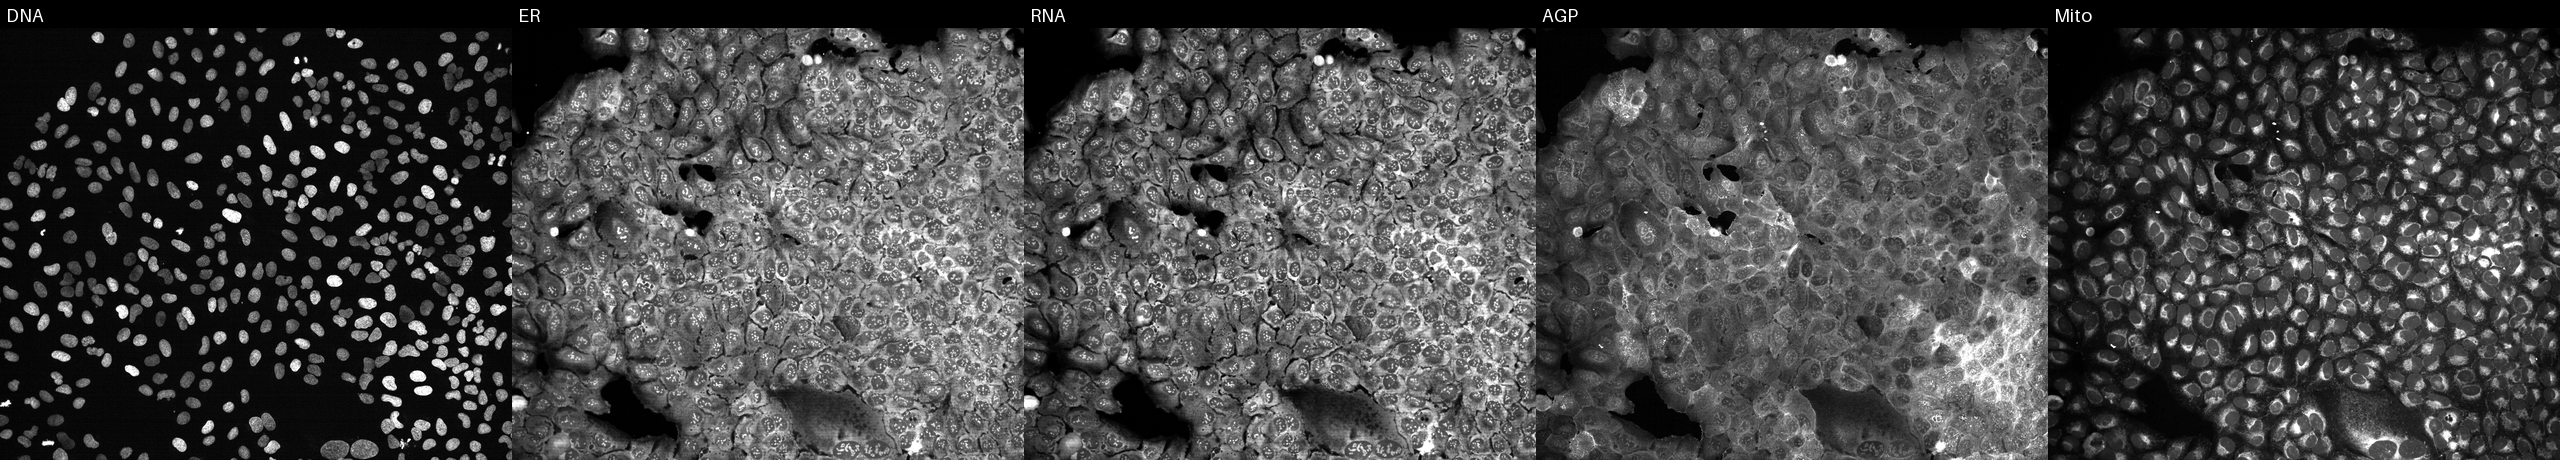
This image strip shows the five Cell Painting channels for a single field of U2OS cells following CRISPR knockout of SRR. Channels (left→right): DNA, ER, RNA, AGP, and Mito.